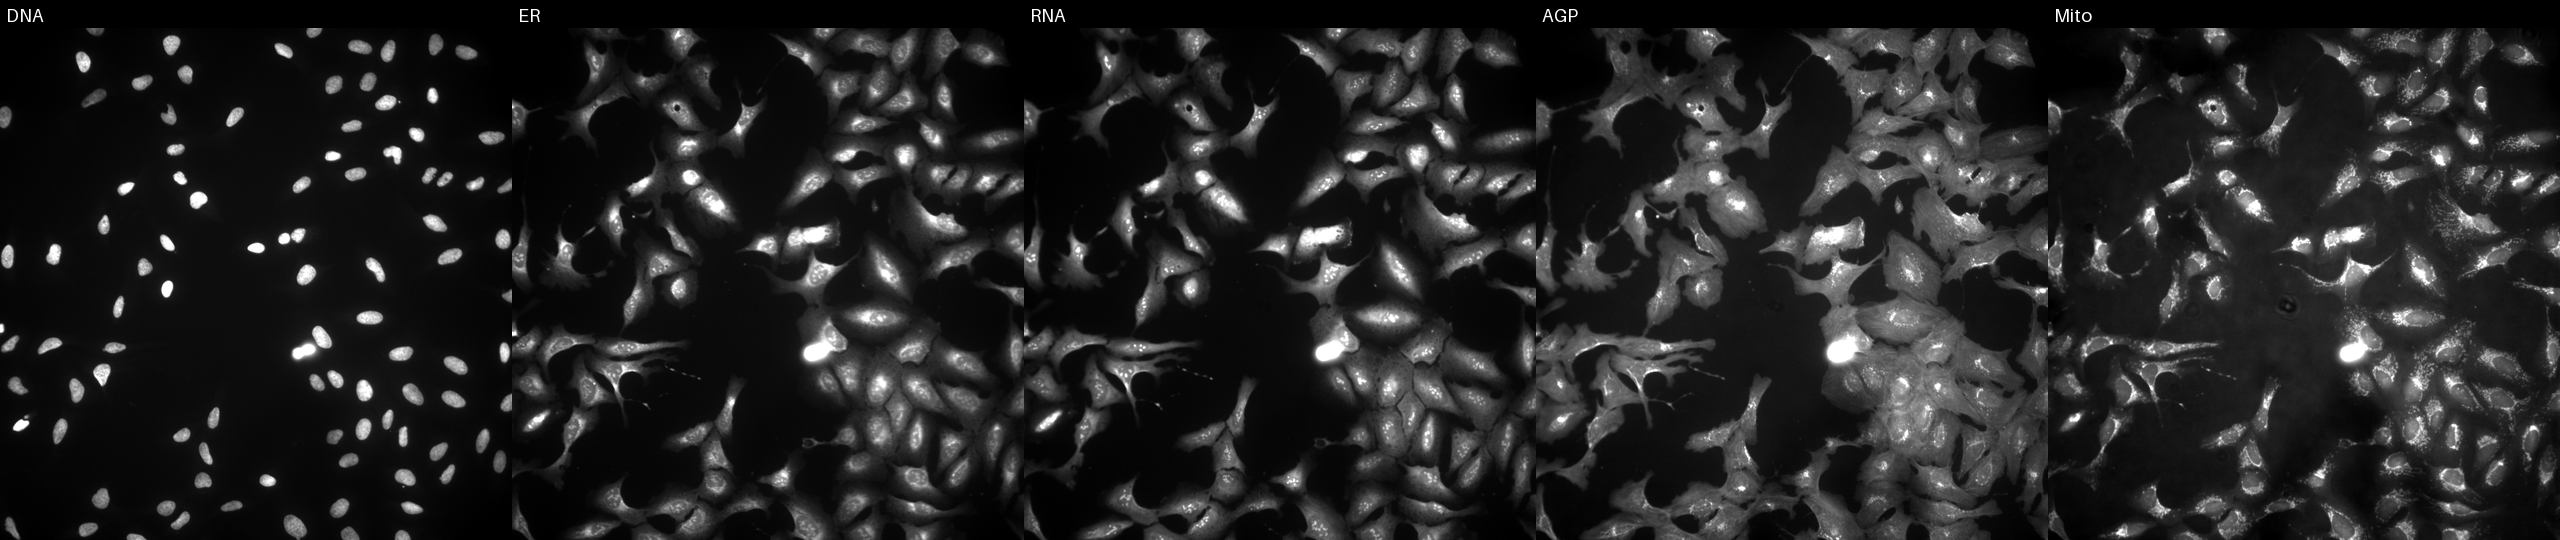
JUMP Cell Painting — ORF plate. U2OS cells untreated (empty-well control). The five panels, left to right, show DNA, ER, RNA, AGP, and Mito.